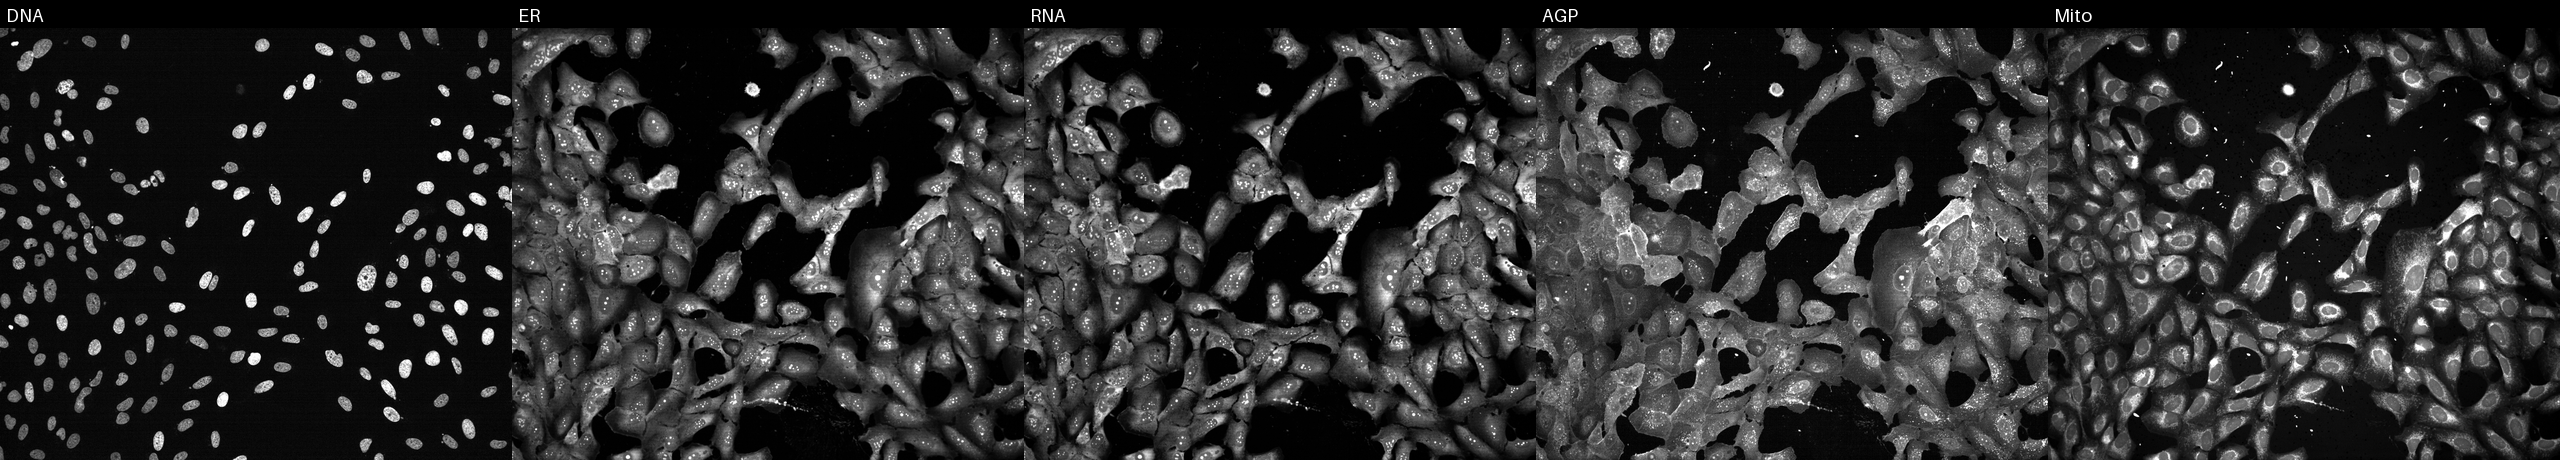
This image strip shows the five Cell Painting channels for a single field of U2OS cells with POLR1A knocked out by CRISPR. The five panels, left to right, show Hoechst 33342, concanavalin A, SYTO 14, phalloidin and WGA, MitoTracker.